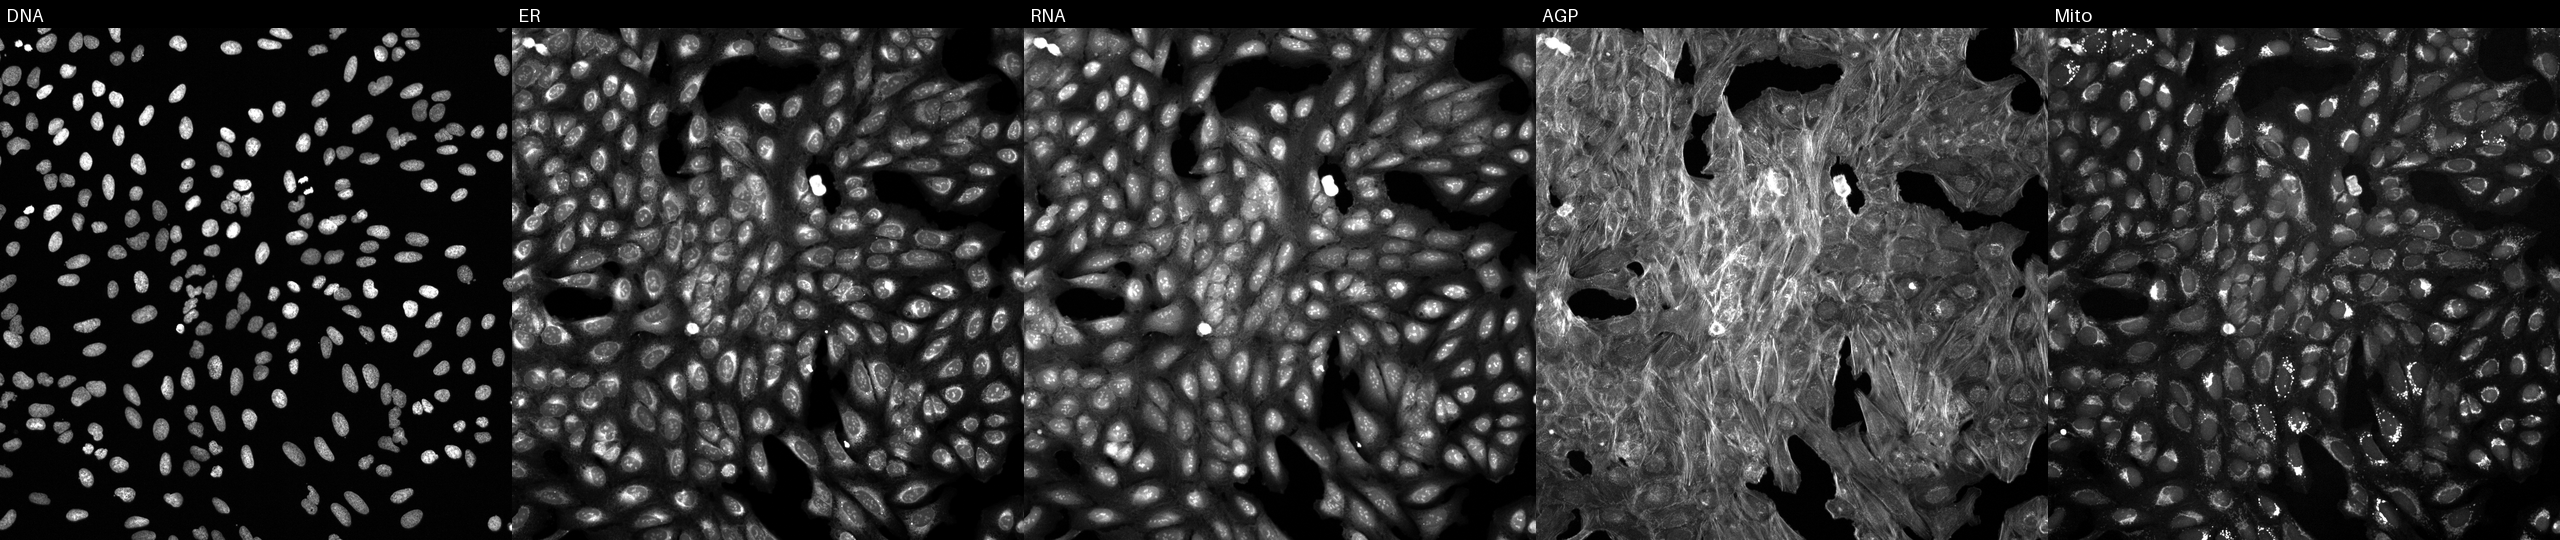
High-content fluorescence microscopy (Cell Painting). Cell line: U2OS. Perturbation: perturbed with a small-molecule compound (InChIKey DLUAUKYOJLULBX-UHFFFAOYSA-N) (JUMP id JCP2022_016753). From left to right: Hoechst 33342, concanavalin A, SYTO 14, phalloidin and WGA, MitoTracker. Source 6, plate 110000293083, well O22.